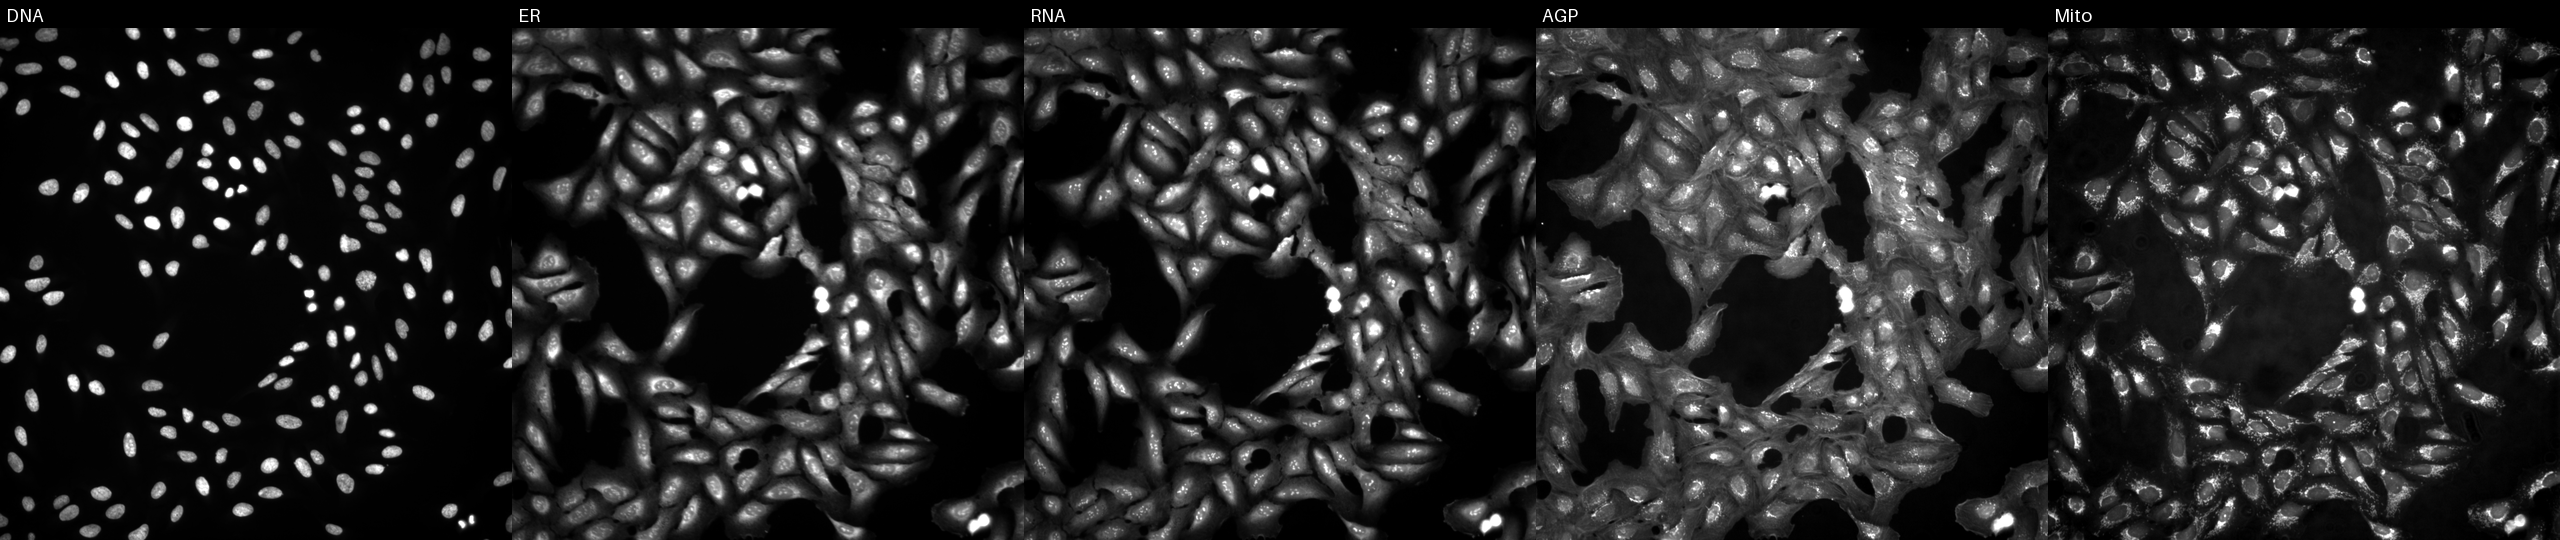
JUMP Cell Painting — ORF plate. U2OS cells in an empty control well (no perturbation) (JUMP id JCP2022_999999). Panels show, left to right, DNA (nuclei); ER (endoplasmic reticulum); RNA (nucleoli and cytoplasmic RNA); AGP (actin cytoskeleton, Golgi, and plasma membrane); Mito (mitochondria).